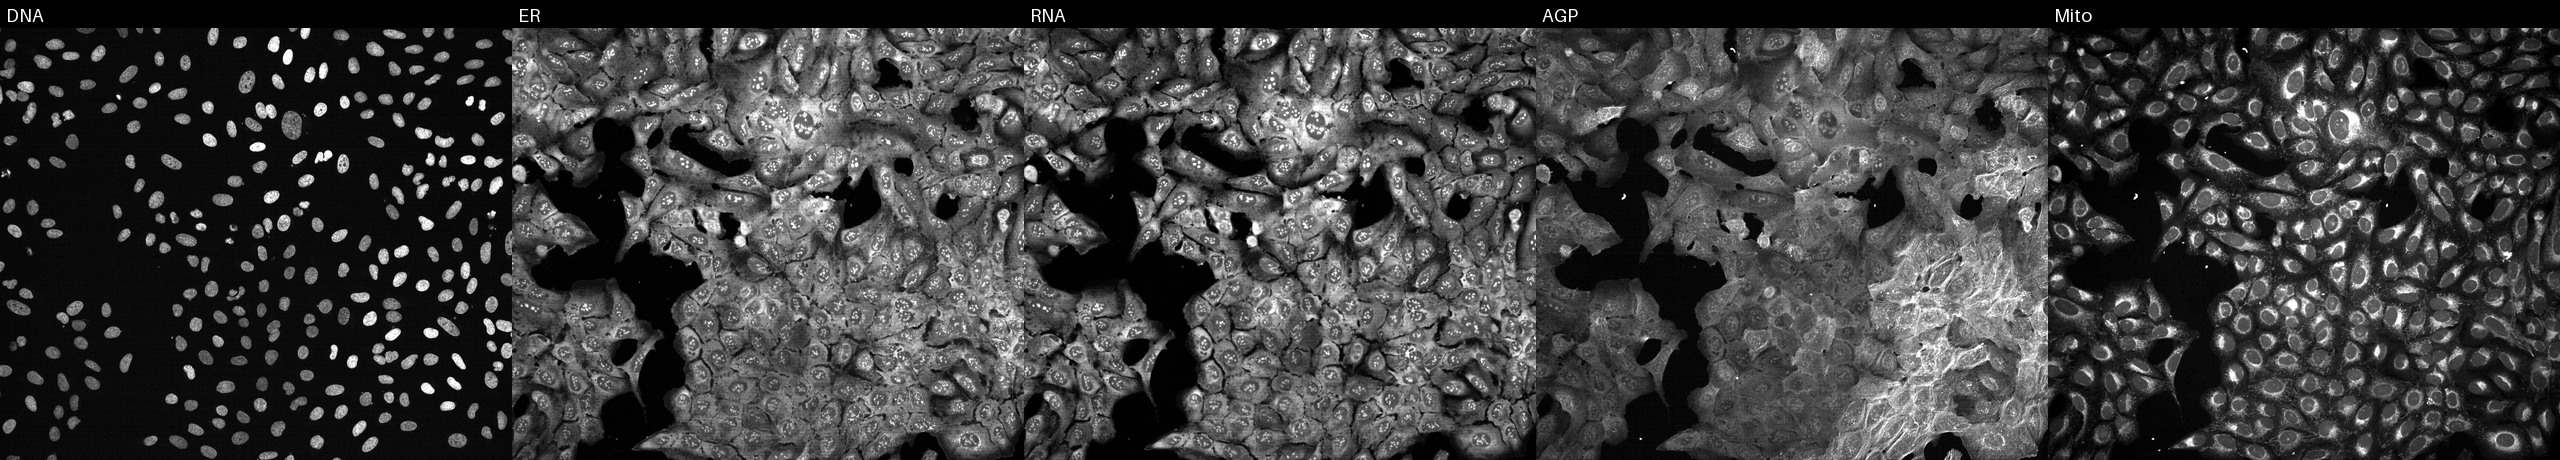
U2OS cells, Cell Painting assay, with TAPBP knocked out by CRISPR. Channels (left→right): Hoechst 33342, concanavalin A, SYTO 14, phalloidin and WGA, MitoTracker. Each panel is percentile-stretched 16-bit fluorescence.